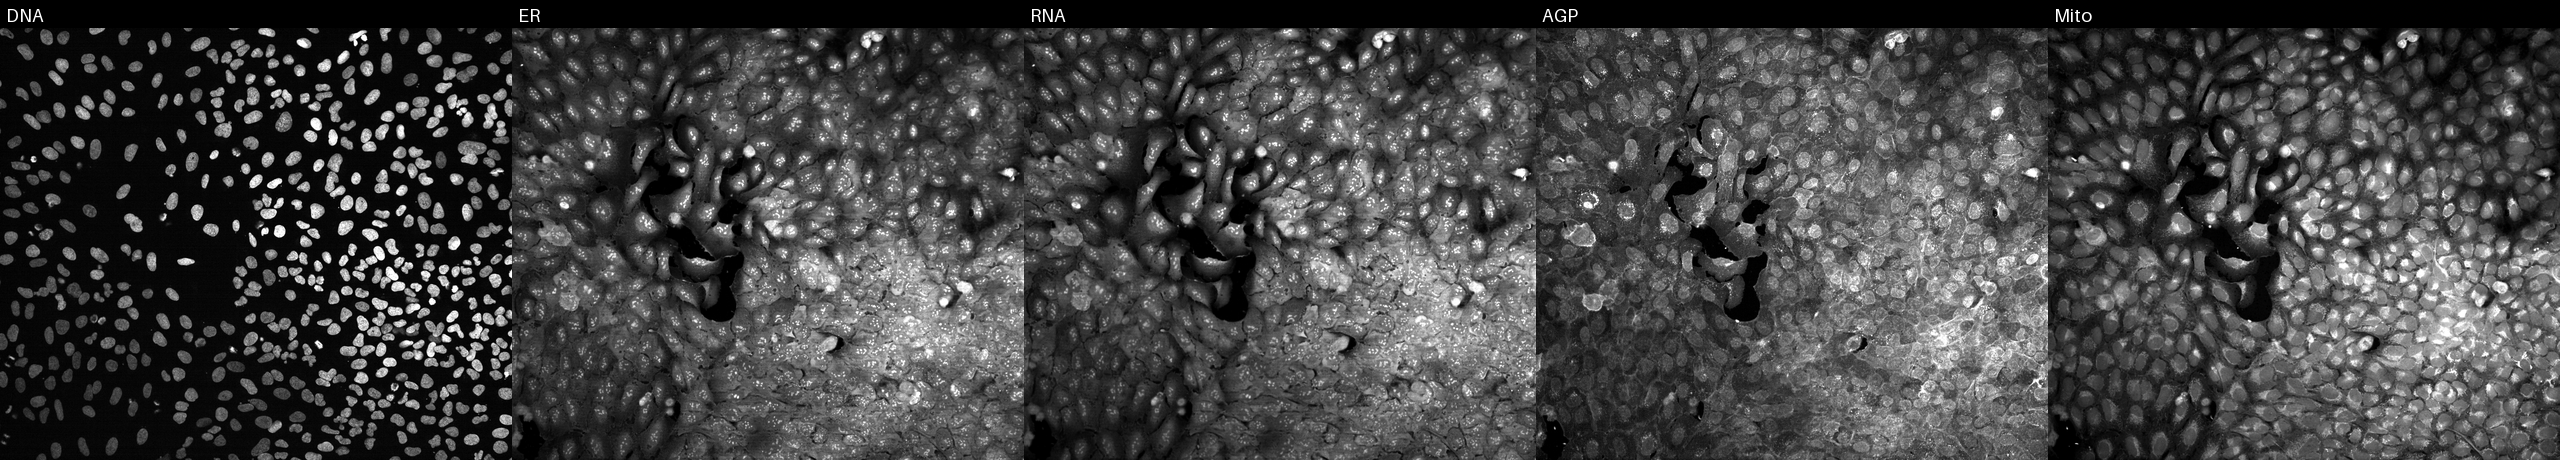
U2OS cells, Cell Painting assay, following CRISPR knockout of TNXB (JUMP id JCP2022_807190). The five panels, left to right, show DNA, ER, RNA, AGP, and Mito. Each panel is percentile-stretched 16-bit fluorescence.